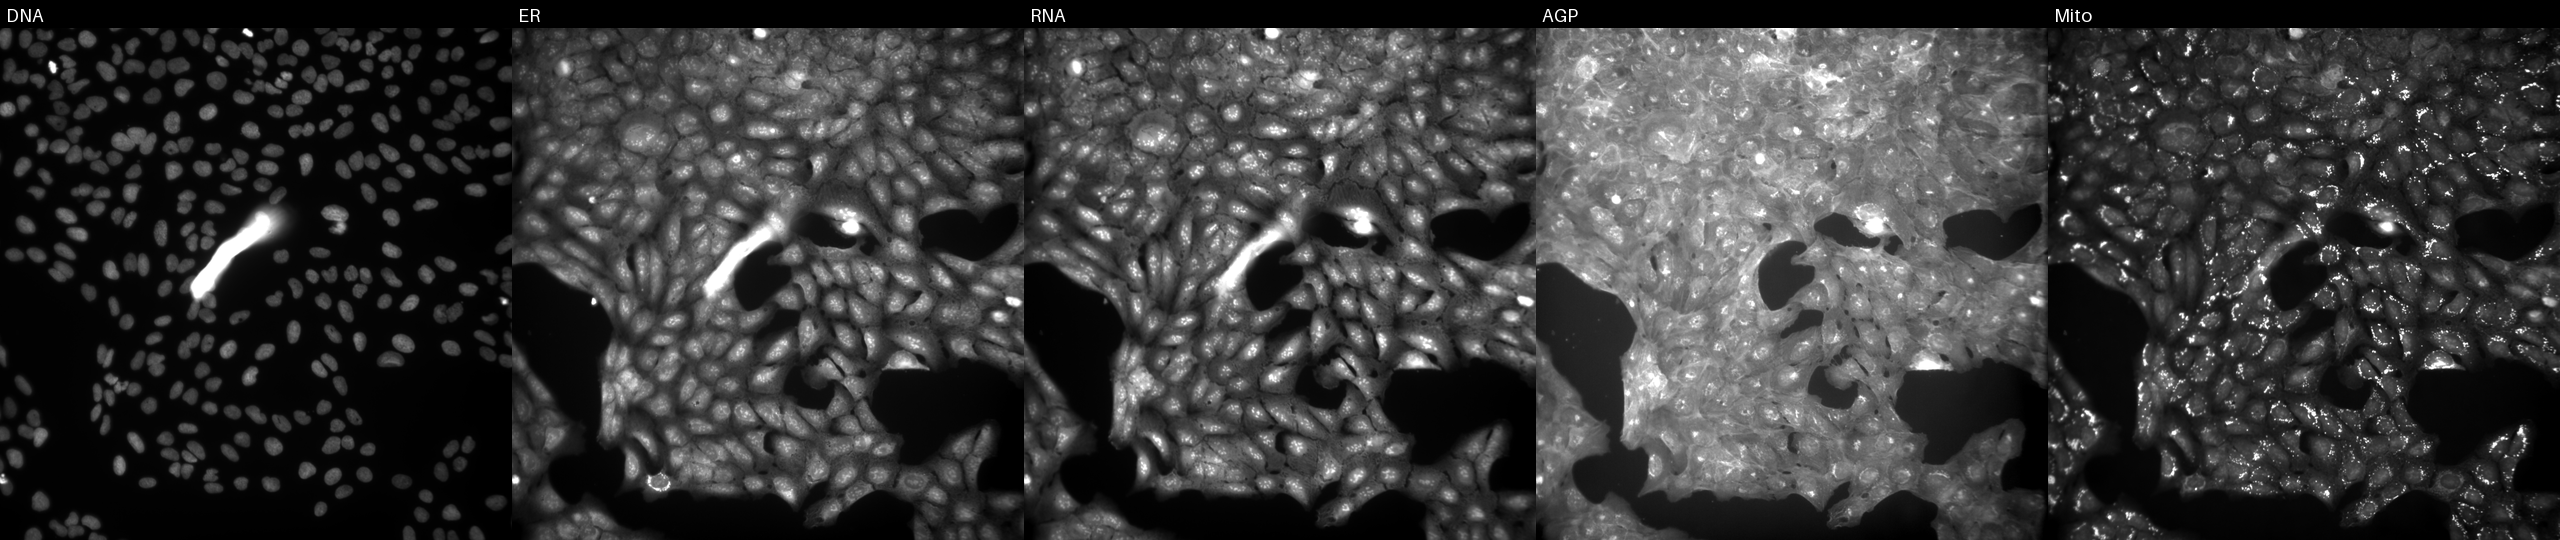
Five-channel Cell Painting image of U2OS cells perturbed with a small-molecule compound (InChIKey JQXYETBMXDBVPQ-UHFFFAOYSA-N) [SMILES: O=C(CN1C(=O)c2ccccc2C1=O)Oc1cccc2cccnc12]. Panels show, left to right, Hoechst 33342, concanavalin A, SYTO 14, phalloidin and WGA, MitoTracker.